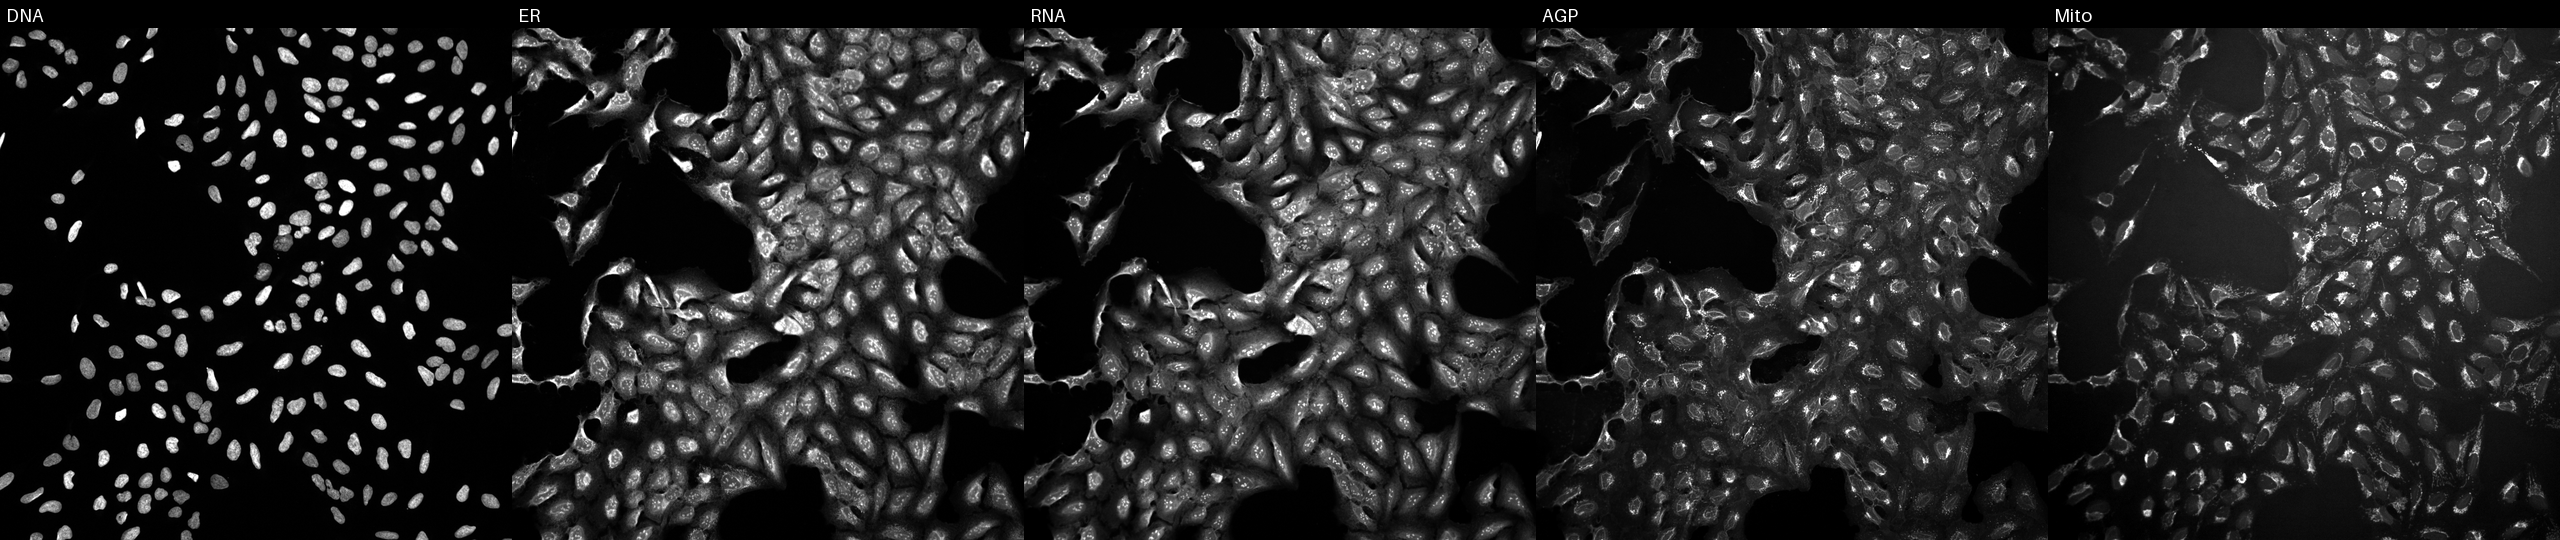
Channels (left→right): DNA (nuclei); ER (endoplasmic reticulum); RNA (nucleoli and cytoplasmic RNA); AGP (actin cytoskeleton, Golgi, and plasma membrane); Mito (mitochondria). U2OS osteosarcoma cells treated with DMSO vehicle only (negative control) (JUMP id JCP2022_033924). Cell Painting assay, JUMP-CP dataset.